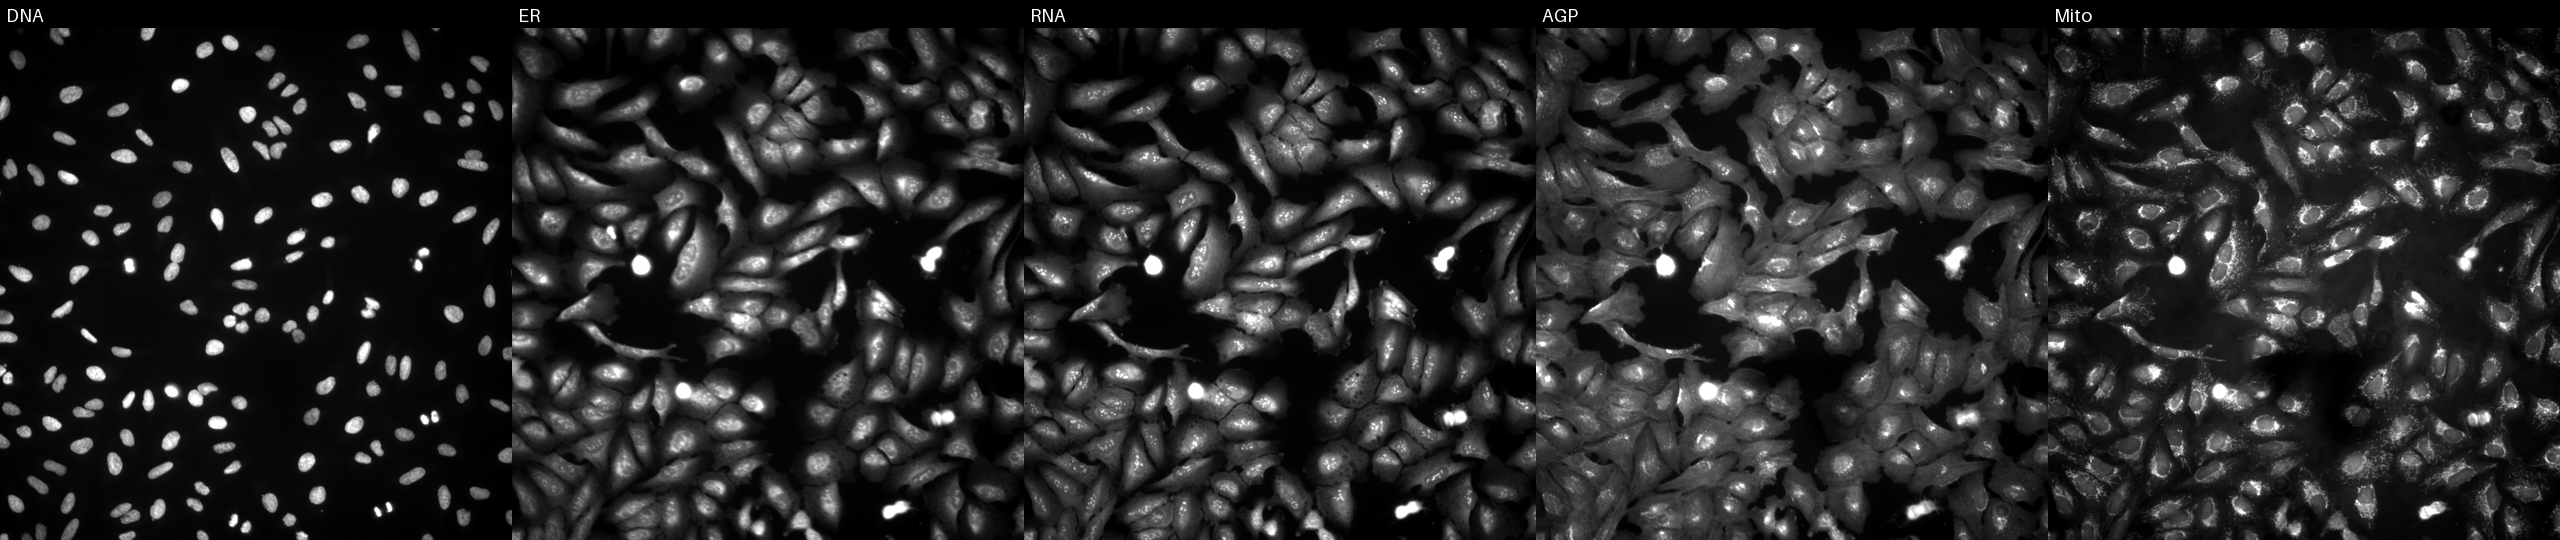
JUMP Cell Painting — ORF plate. U2OS cells overexpressing SLC6A5 via ORF transduction (JUMP id JCP2022_906886). The five panels, left to right, show Hoechst 33342, concanavalin A, SYTO 14, phalloidin and WGA, MitoTracker. Source 4, plate BR00124790, well C04.